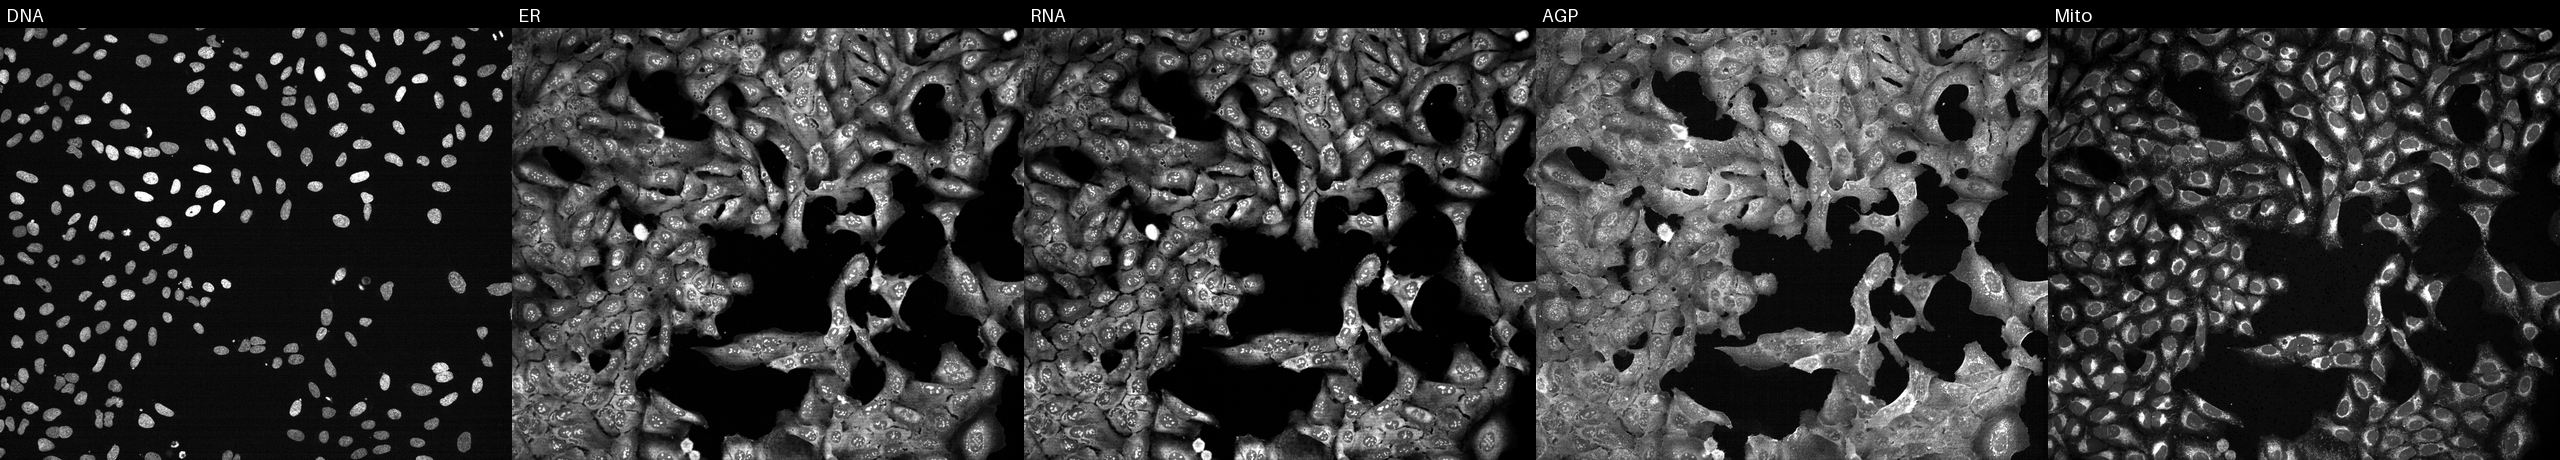
U2OS cells, Cell Painting assay, following CRISPR knockout of LGSN (JUMP id JCP2022_803822). Channels (left→right): DNA (nuclei); ER (endoplasmic reticulum); RNA (nucleoli and cytoplasmic RNA); AGP (actin cytoskeleton, Golgi, and plasma membrane); Mito (mitochondria). Each panel is percentile-stretched 16-bit fluorescence.